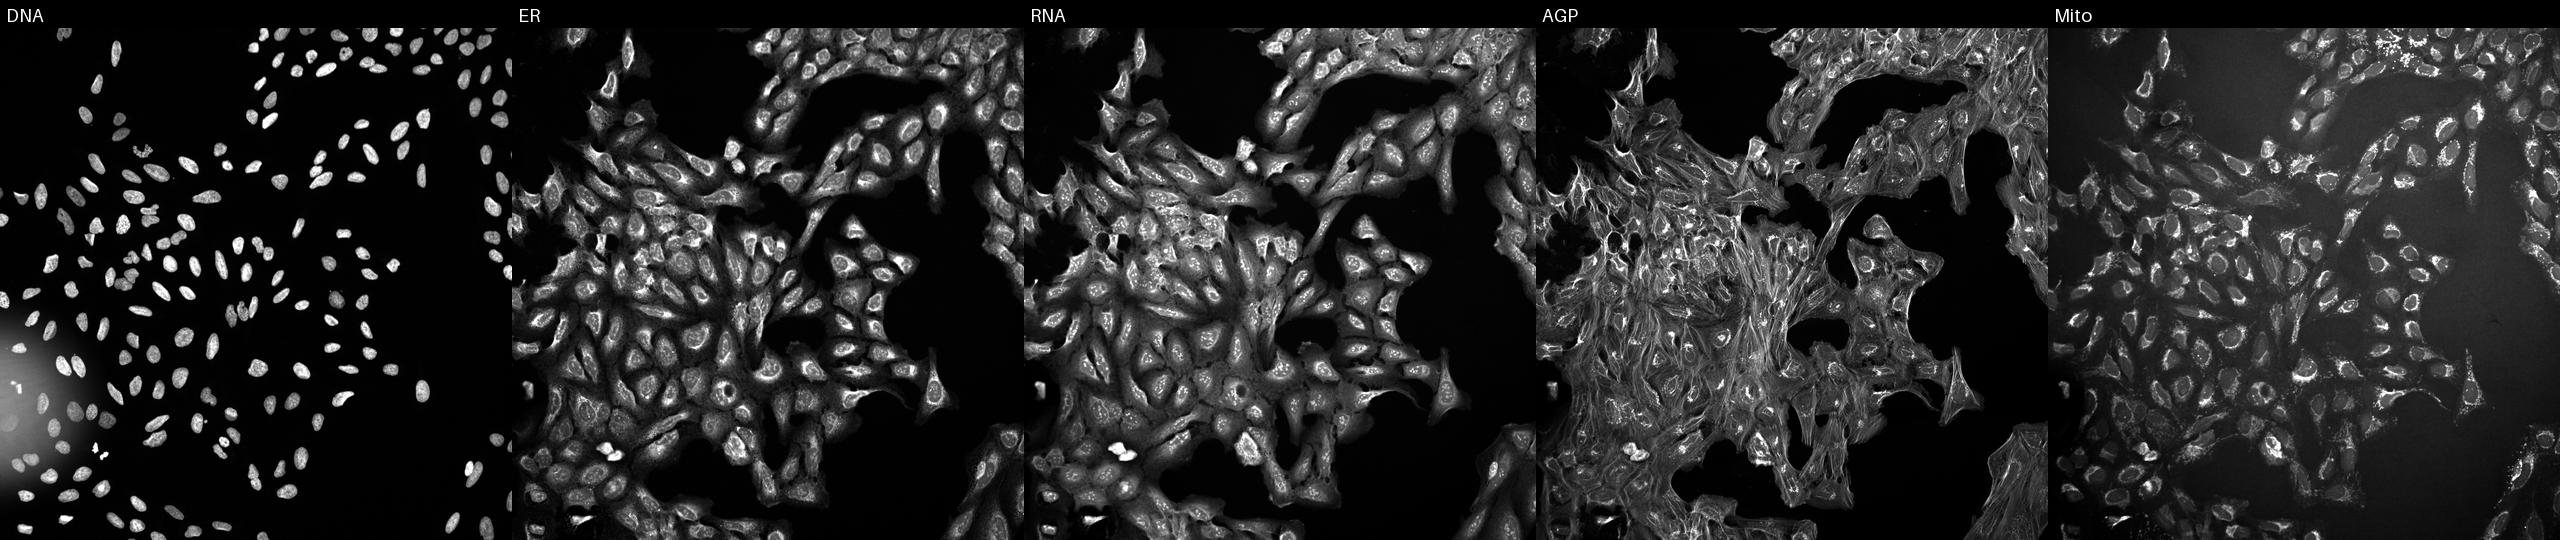
Panels show, left to right, DNA (nuclei); ER (endoplasmic reticulum); RNA (nucleoli and cytoplasmic RNA); AGP (actin cytoskeleton, Golgi, and plasma membrane); Mito (mitochondria). U2OS osteosarcoma cells exposed to a small-molecule compound (InChIKey QVUKSFKTLGQSPZ-UHFFFAOYSA-N). Cell Painting assay, JUMP-CP dataset.